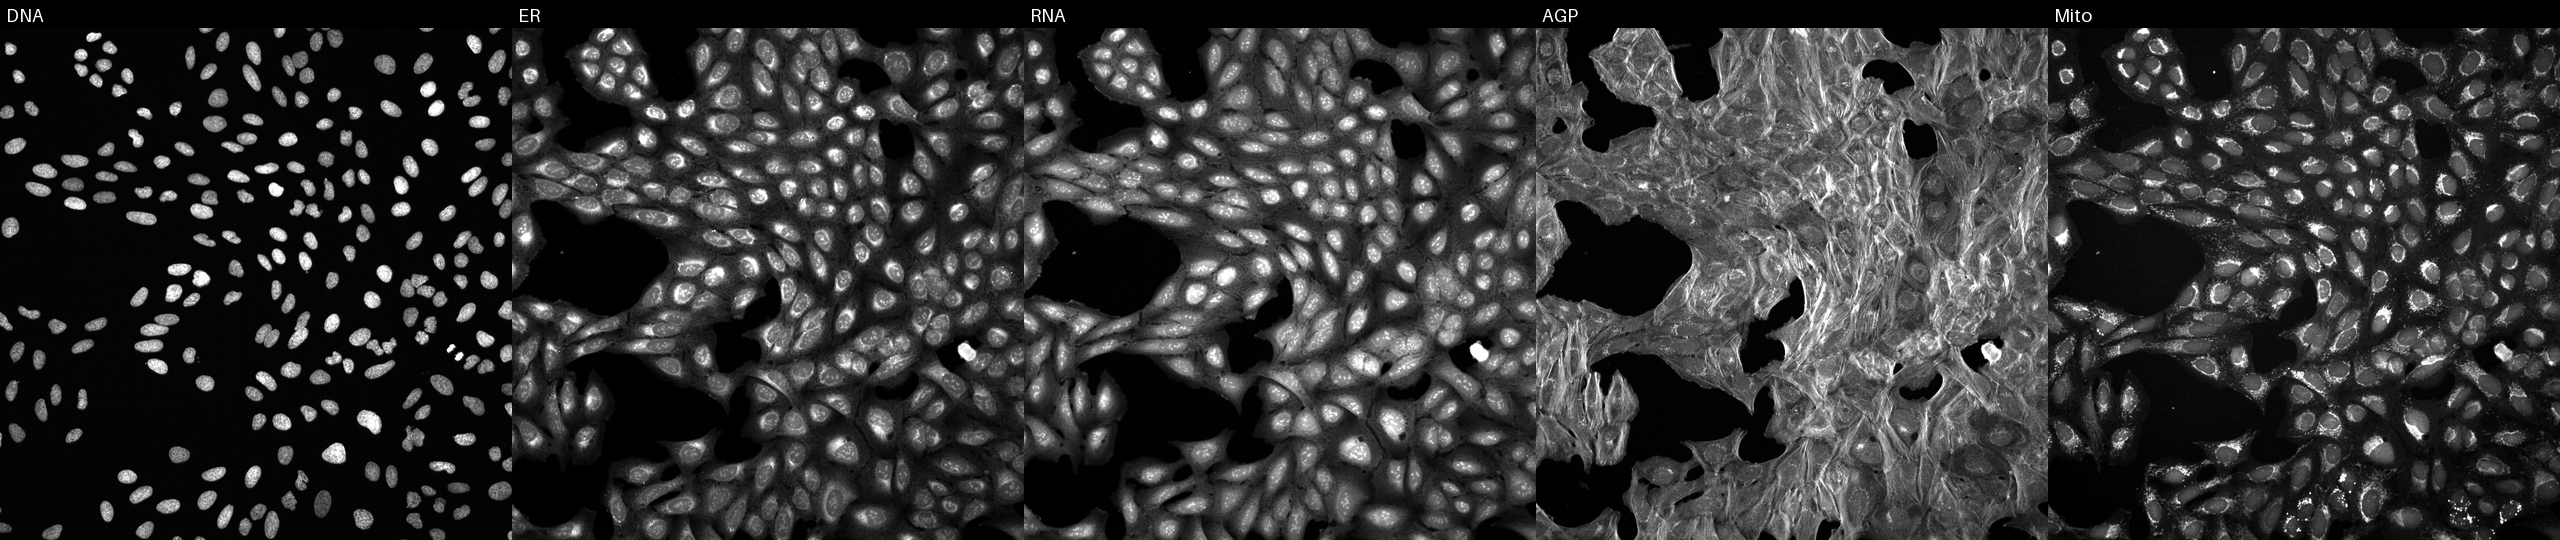
High-content fluorescence microscopy (Cell Painting). Cell line: U2OS. Perturbation: exposed to DMSO alone as a negative control. Panels show, left to right, DNA (nuclei); ER (endoplasmic reticulum); RNA (nucleoli and cytoplasmic RNA); AGP (actin cytoskeleton, Golgi, and plasma membrane); Mito (mitochondria).